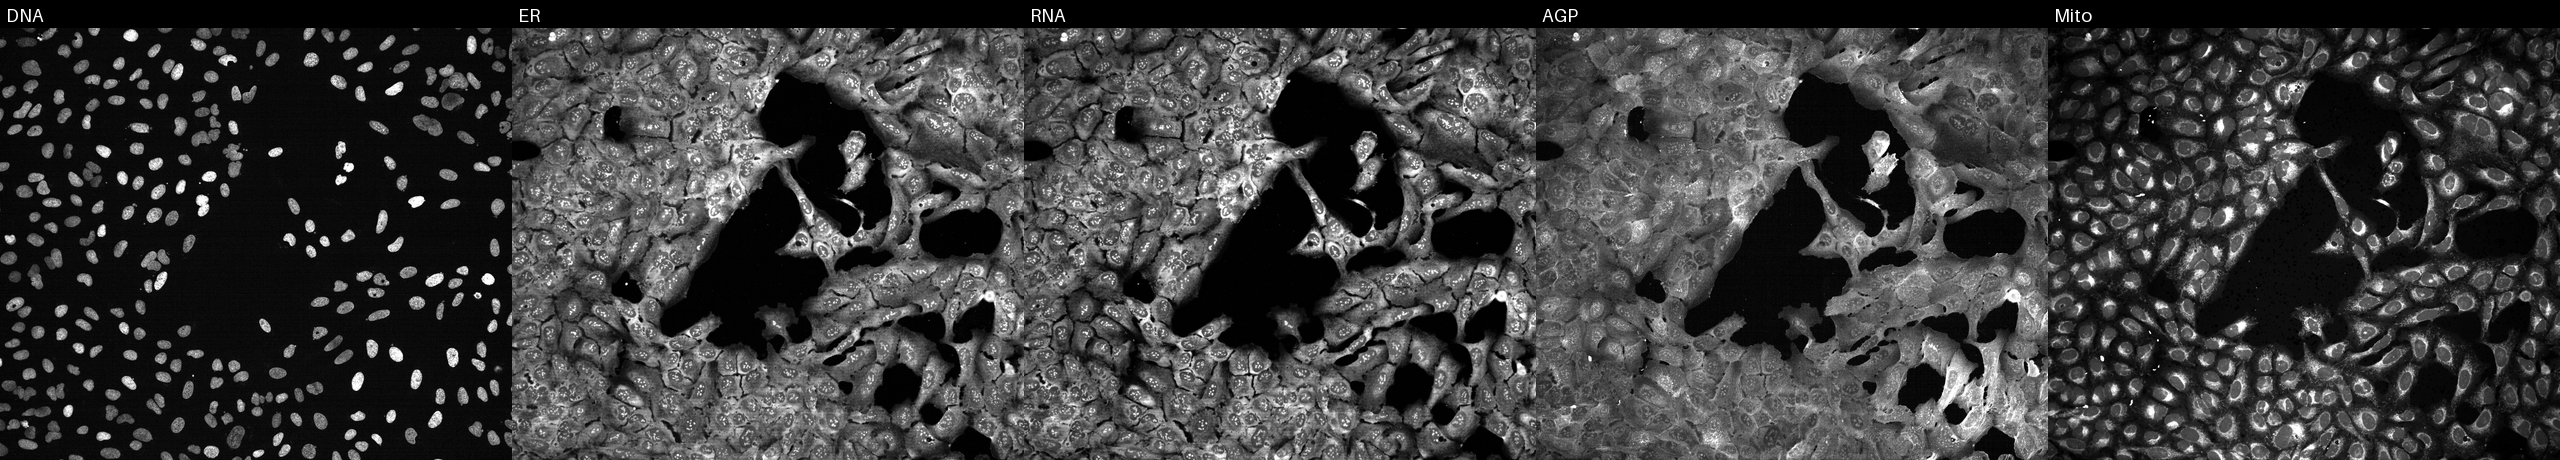
JUMP Cell Painting — CRISPR plate. U2OS cells following CRISPR knockout of FKBP10 (JUMP id JCP2022_802409). The five panels, left to right, show Hoechst 33342, concanavalin A, SYTO 14, phalloidin and WGA, MitoTracker. Source 13, plate CP-CC9-R2-01, well I11.